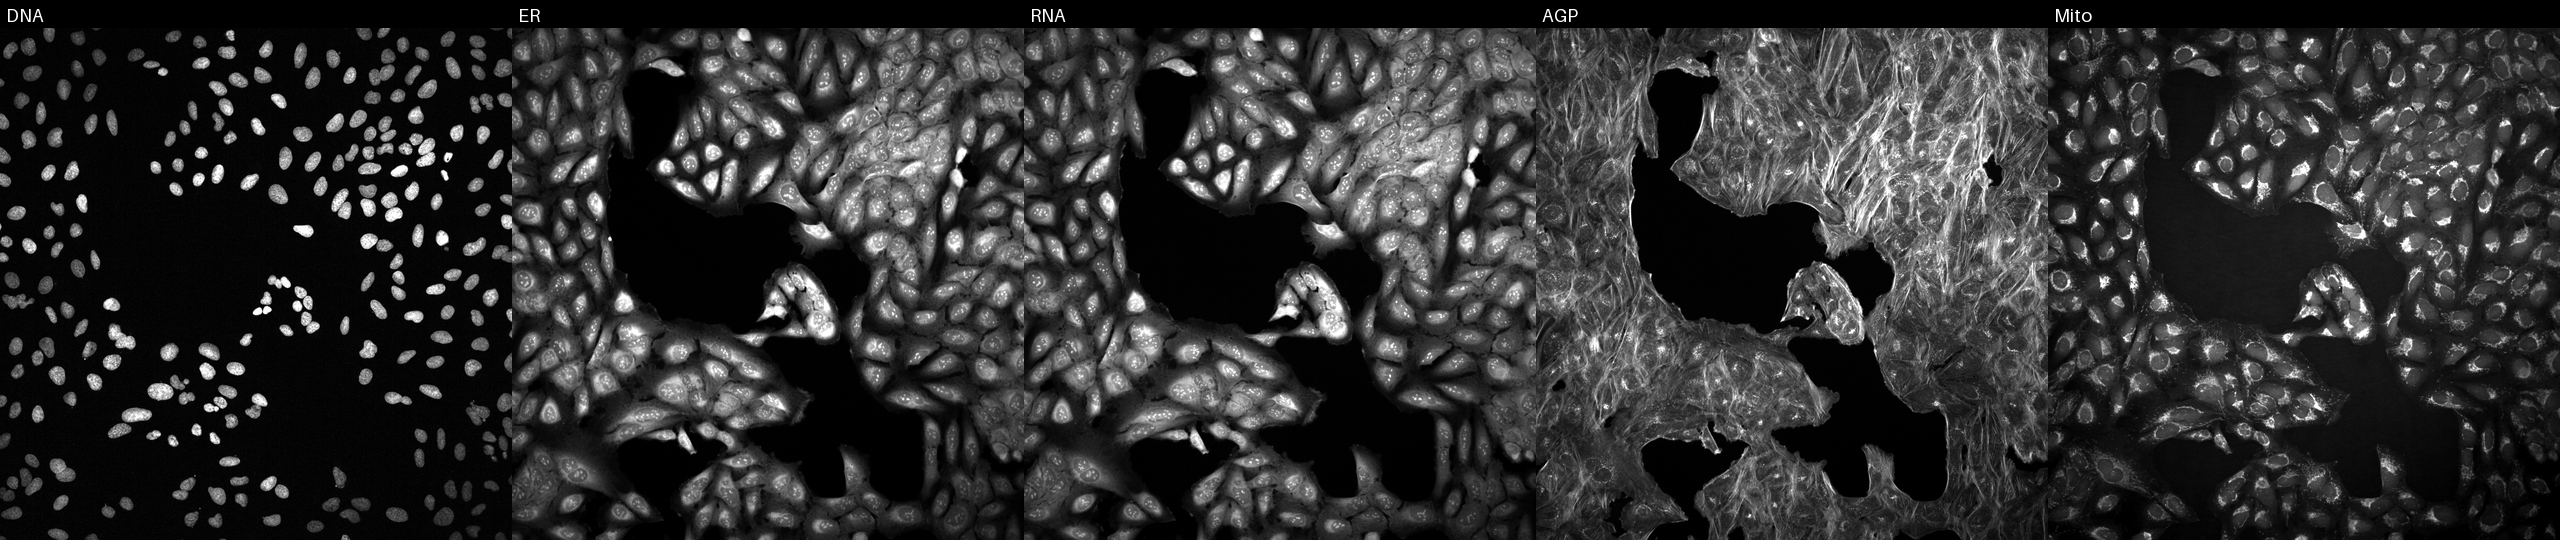
Five-channel Cell Painting image of U2OS cells treated with a small-molecule compound. From left to right: DNA, ER, RNA, AGP, and Mito.